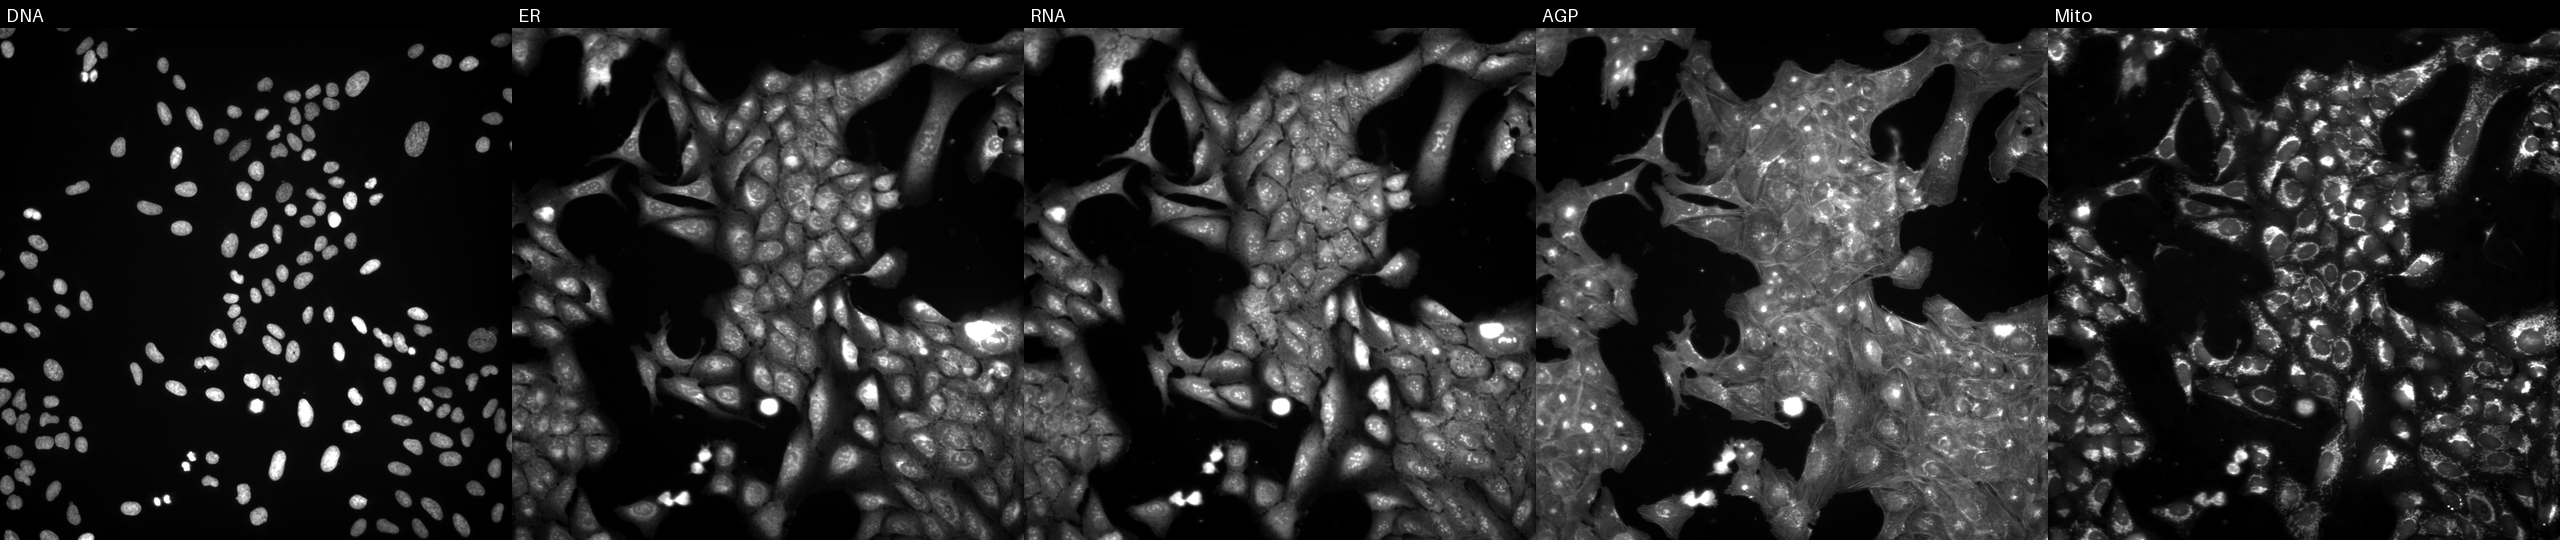
This image strip shows the five Cell Painting channels for a single field of U2OS cells perturbed with a small-molecule compound (InChIKey LENZDBCJOHFCAS-UHFFFAOYSA-N). From left to right: DNA, ER, RNA, AGP, and Mito. Source 3, plate JCPQC052, well F02.